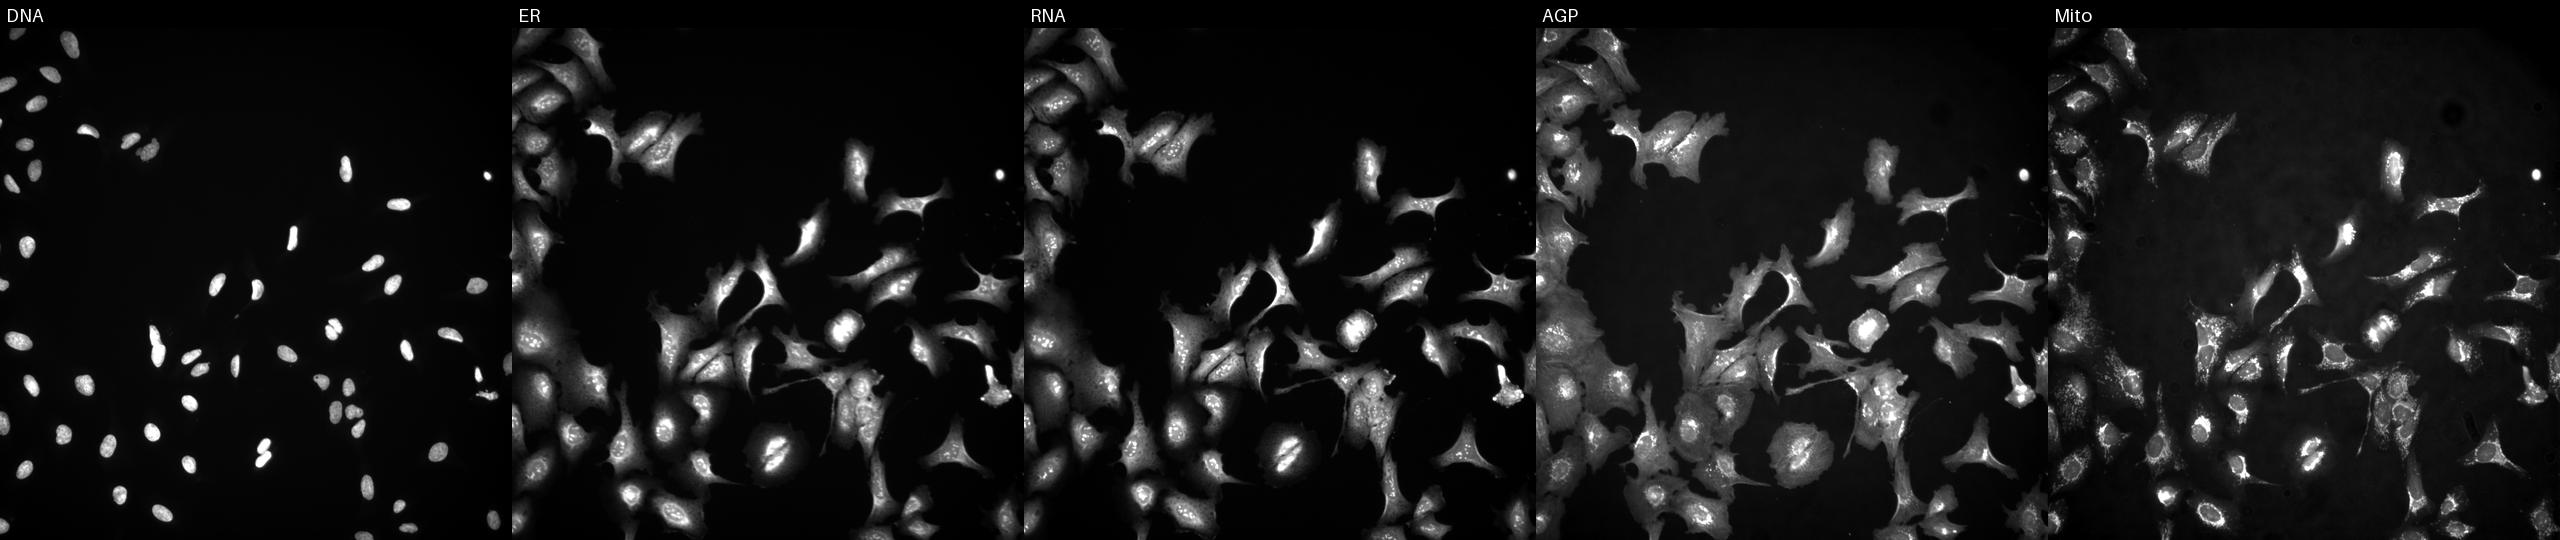
Channels (left→right): Hoechst 33342, concanavalin A, SYTO 14, phalloidin and WGA, MitoTracker. U2OS osteosarcoma cells overexpressing NDUFA4L2 via ORF transduction. Cell Painting assay, JUMP-CP dataset. Source 4, plate BR00124787, well I15.